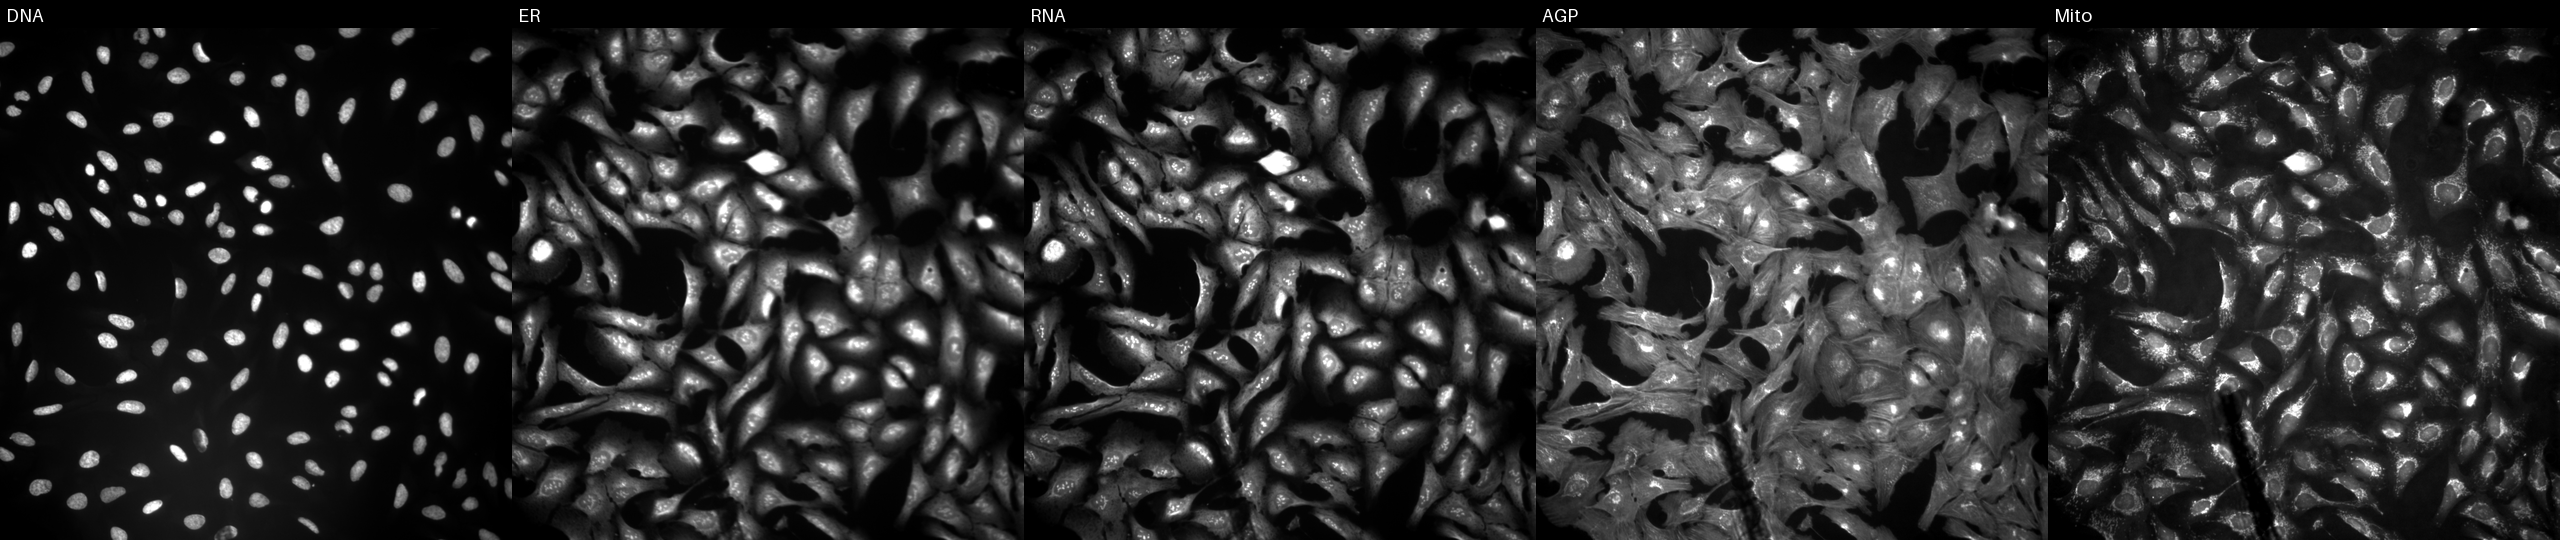
High-content fluorescence microscopy (Cell Painting). Cell line: U2OS. Perturbation: transduced with an ORF construct for CYSTM1 (JUMP id JCP2022_908582). The five panels, left to right, show DNA, ER, RNA, AGP, and Mito. Source 4, plate BR00124784, well F18.